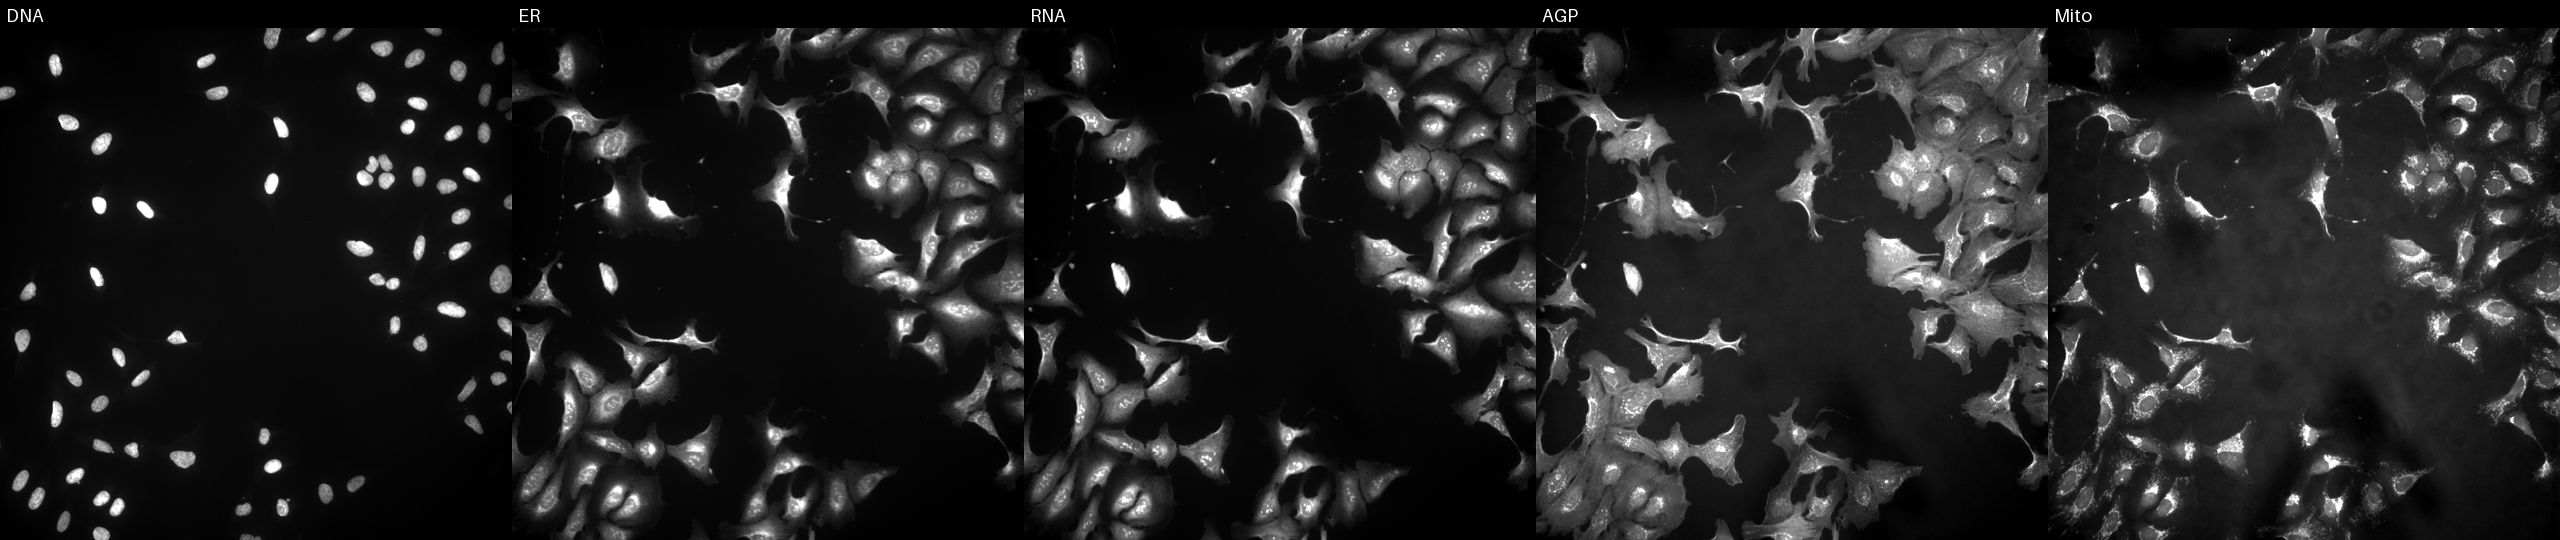
This image strip shows the five Cell Painting channels for a single field of U2OS cells with TM7SF2 overexpressed (ORF) (JUMP id JCP2022_914606). Panels show, left to right, Hoechst 33342, concanavalin A, SYTO 14, phalloidin and WGA, MitoTracker. Source 4, plate BR00123506, well N10.